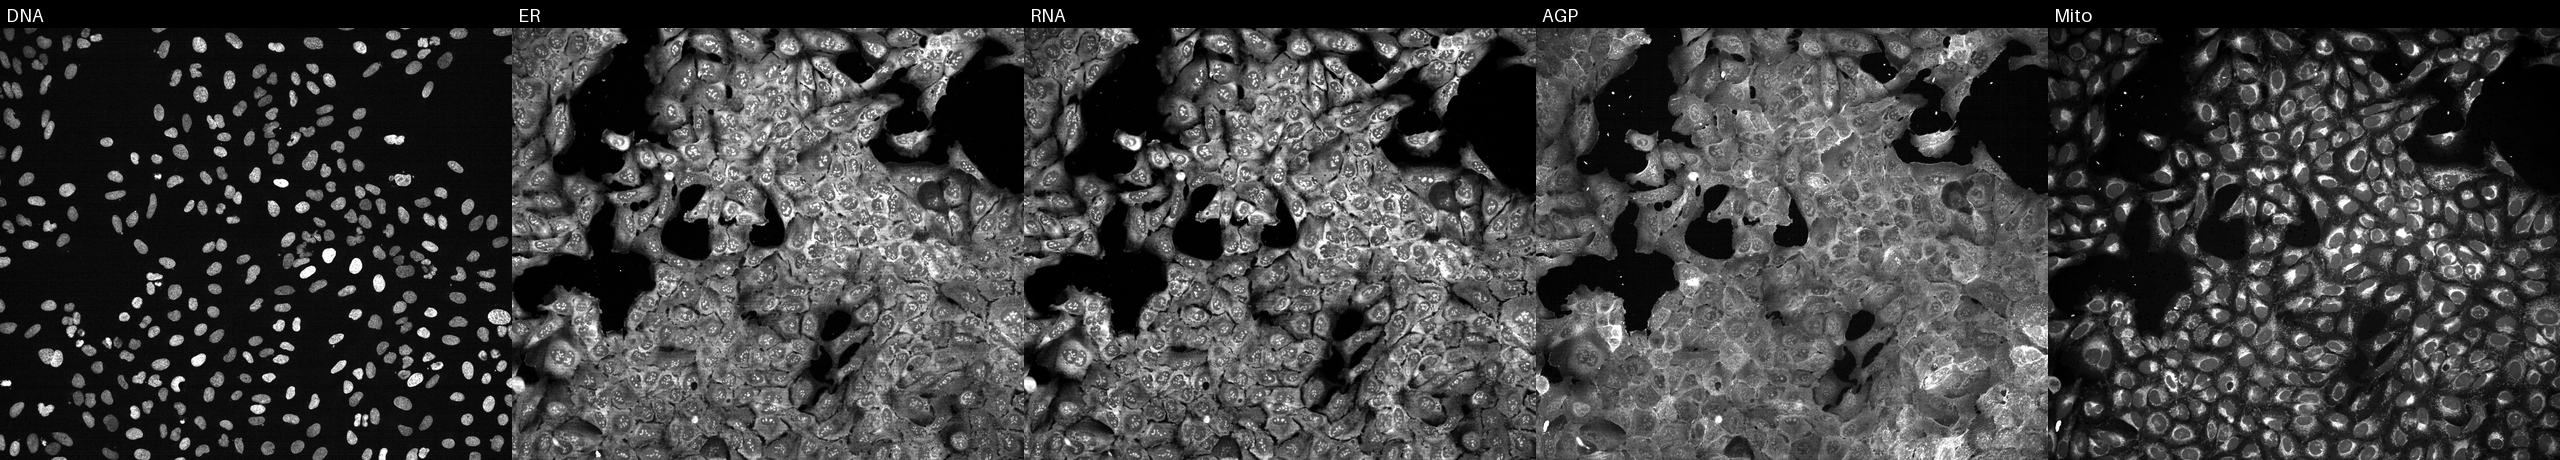
High-content fluorescence microscopy (Cell Painting). Cell line: U2OS. Perturbation: with TM7SF2 knocked out by CRISPR. From left to right: DNA (nuclei); ER (endoplasmic reticulum); RNA (nucleoli and cytoplasmic RNA); AGP (actin cytoskeleton, Golgi, and plasma membrane); Mito (mitochondria).